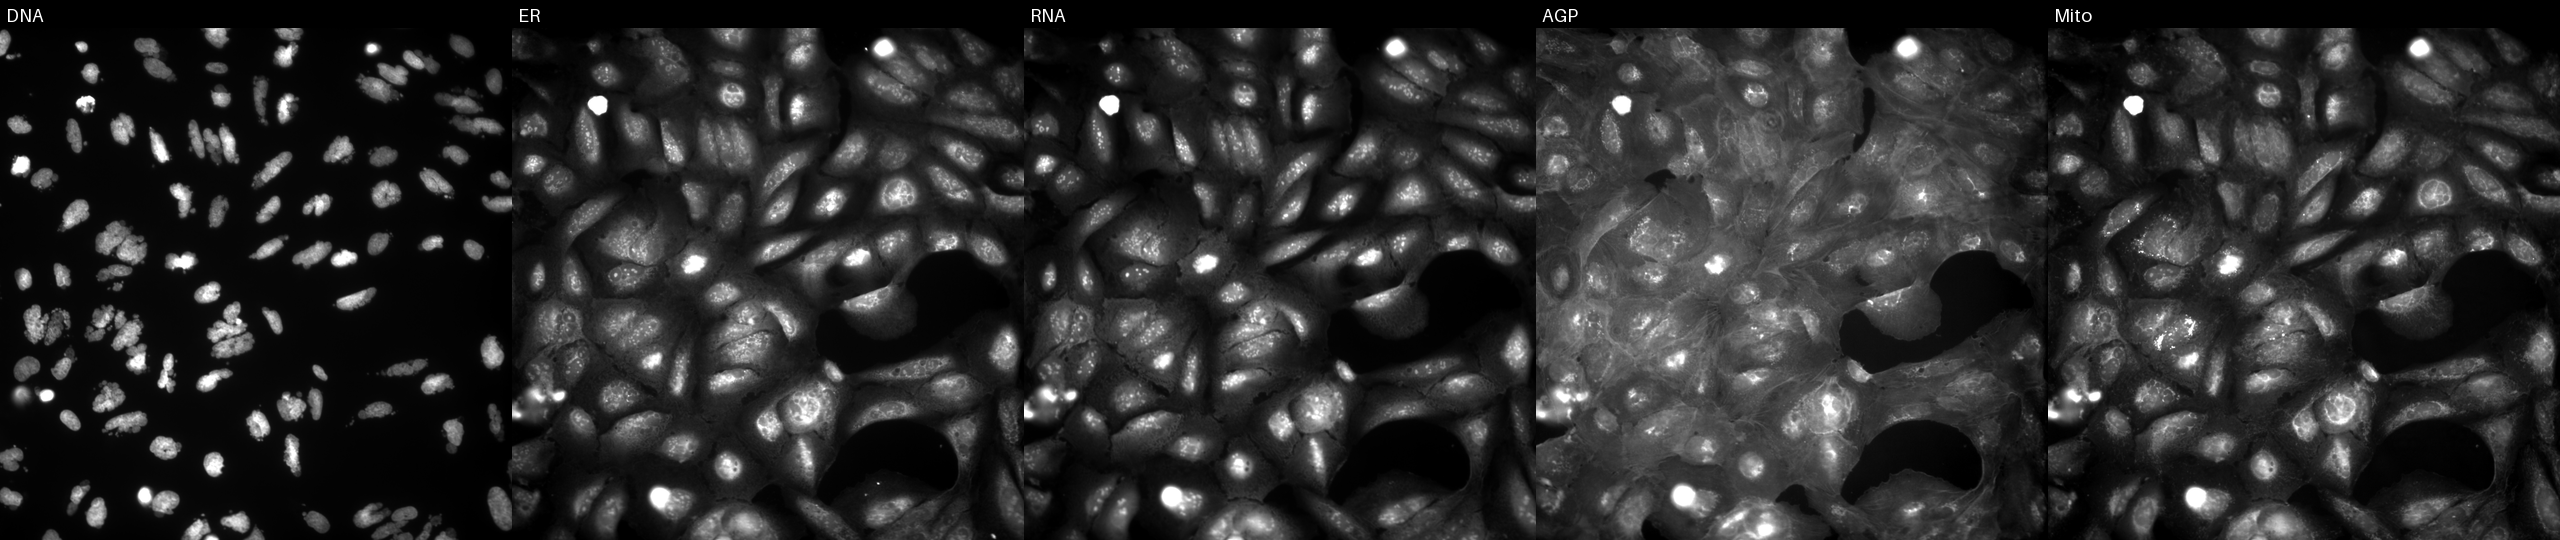
U2OS cells, Cell Painting assay, exposed to the positive-control compound AMG900. Panels show, left to right, DNA, ER, RNA, AGP, and Mito. Each panel is percentile-stretched 16-bit fluorescence.